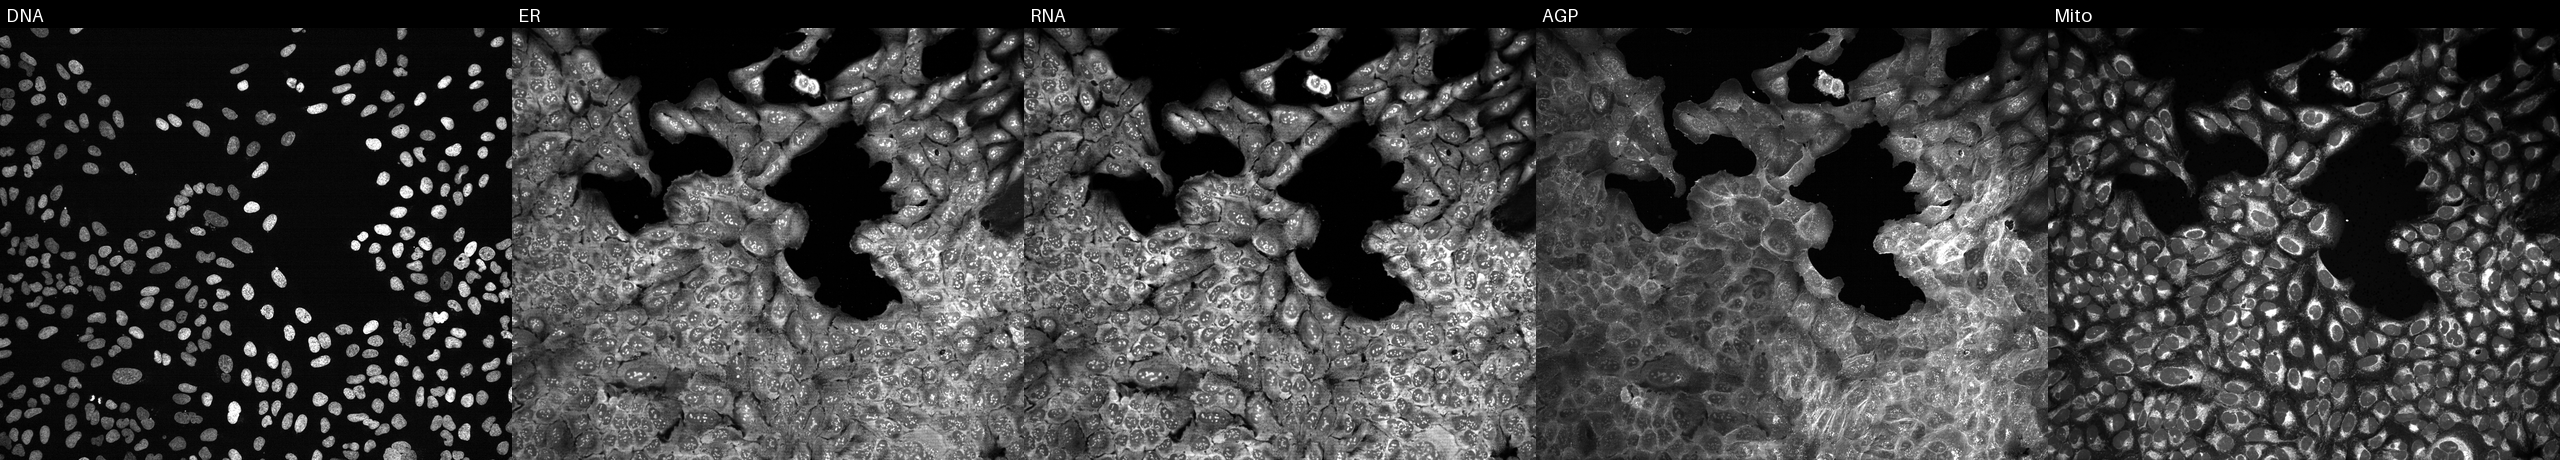
Five-channel Cell Painting image of U2OS cells following CRISPR knockout of XPNPEP1. Channels (left→right): DNA, ER, RNA, AGP, and Mito.